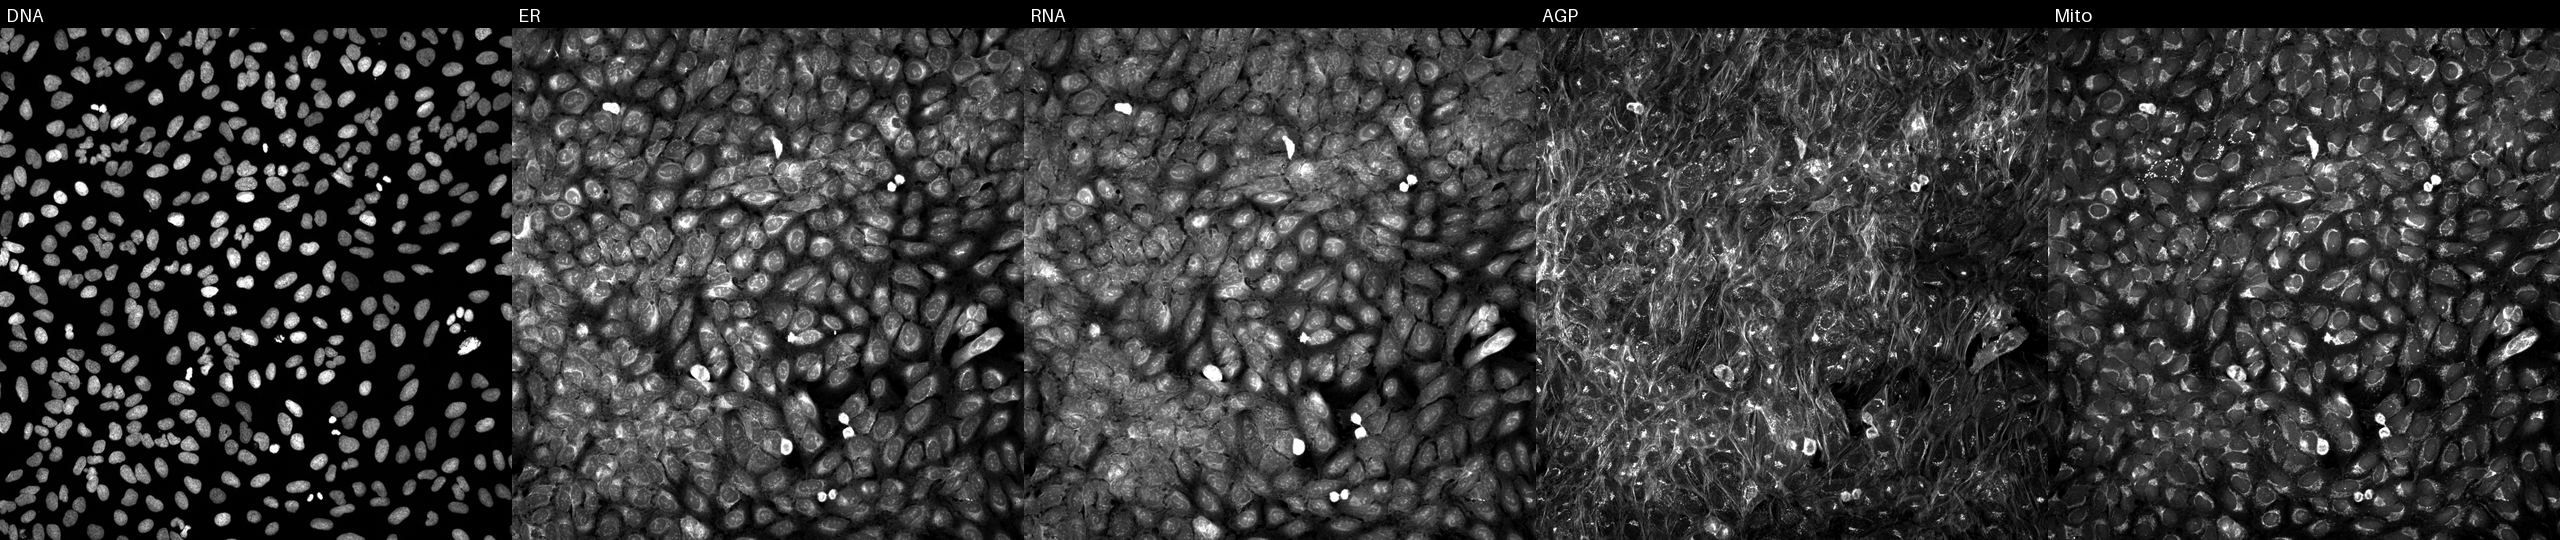
JUMP Cell Painting — TARGET2 plate. U2OS cells perturbed with a small-molecule compound [SMILES: CC(C)(N)C(=O)NC(COCc1ccccc1)C(=O)N1CCC2(CC1)CN(S(C)(=O)=O)c1ccccc12] (JUMP id JCP2022_090205). The five panels, left to right, show Hoechst 33342, concanavalin A, SYTO 14, phalloidin and WGA, MitoTracker. Source 5, plate ACPJUM012, well D24.